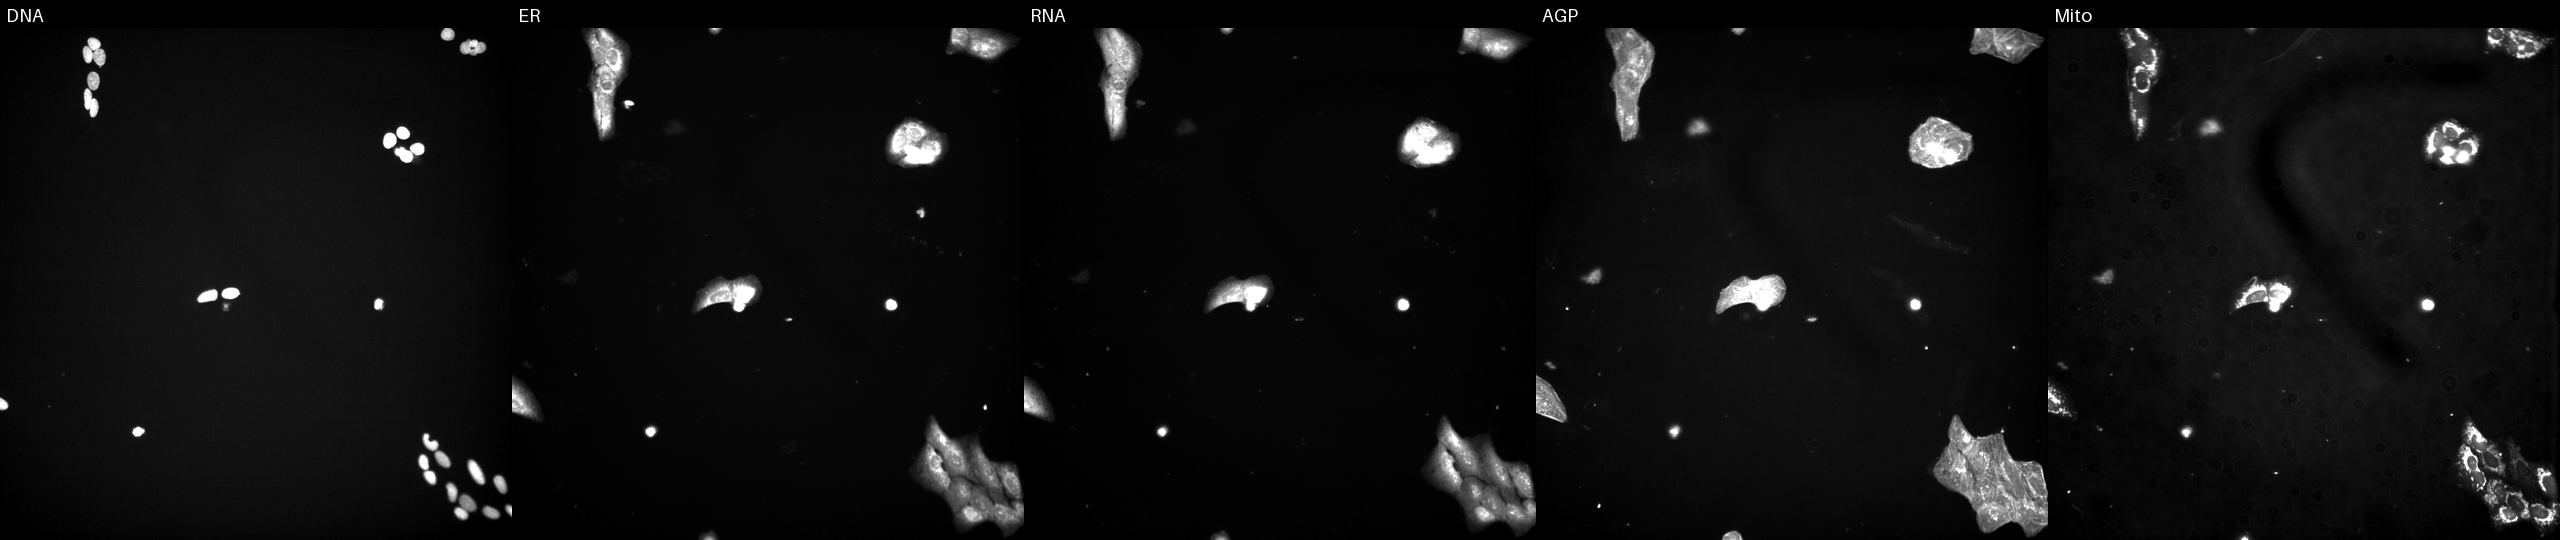
High-content fluorescence microscopy (Cell Painting). Cell line: U2OS. Perturbation: perturbed with a small-molecule compound (JUMP id JCP2022_047545). From left to right: DNA (nuclei); ER (endoplasmic reticulum); RNA (nucleoli and cytoplasmic RNA); AGP (actin cytoskeleton, Golgi, and plasma membrane); Mito (mitochondria).